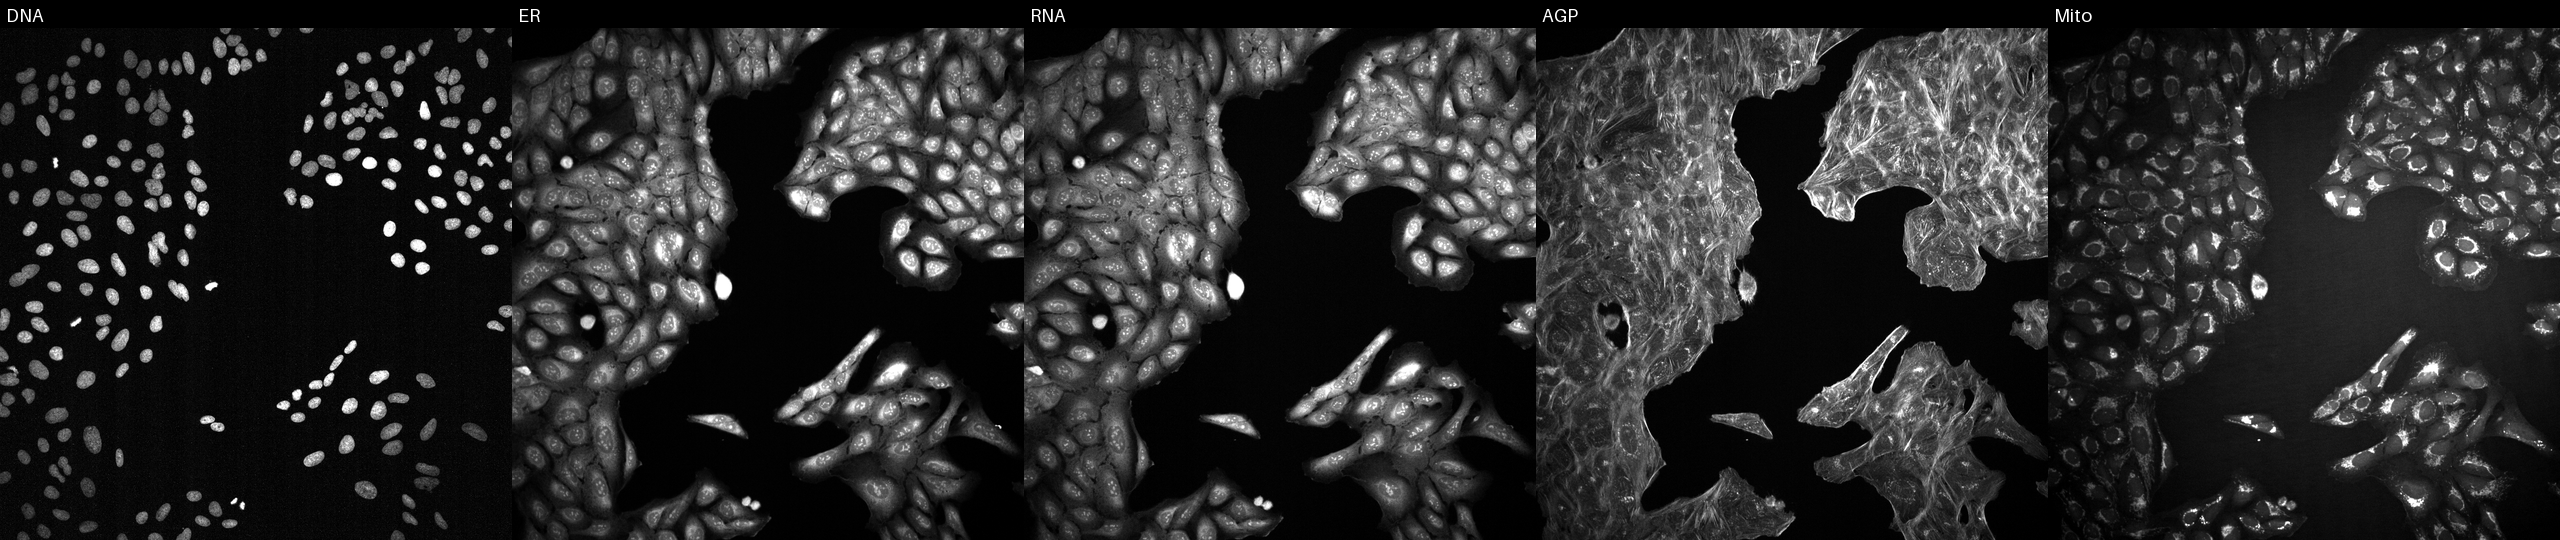
U2OS cells, Cell Painting assay, treated with a small-molecule compound (InChIKey PFHDWRIVDDIFRP-UHFFFAOYSA-N). The five panels, left to right, show DNA, ER, RNA, AGP, and Mito. Each panel is percentile-stretched 16-bit fluorescence.